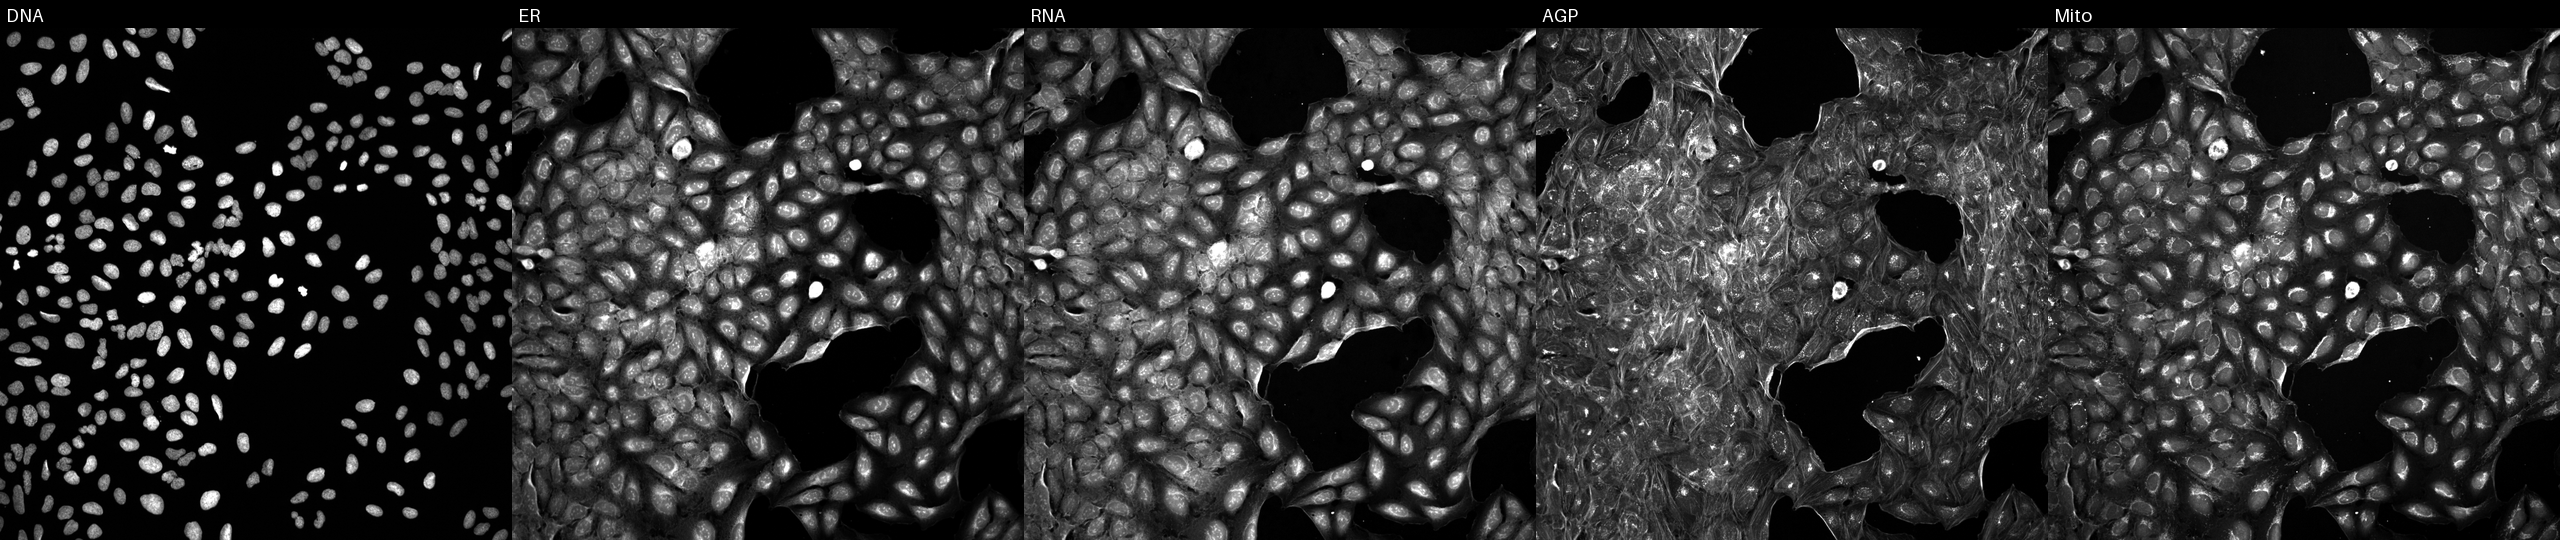
This image strip shows the five Cell Painting channels for a single field of U2OS cells exposed to a small-molecule compound (InChIKey YXHPIUXWXIWZMT-UHFFFAOYSA-N). The five panels, left to right, show Hoechst 33342, concanavalin A, SYTO 14, phalloidin and WGA, MitoTracker.